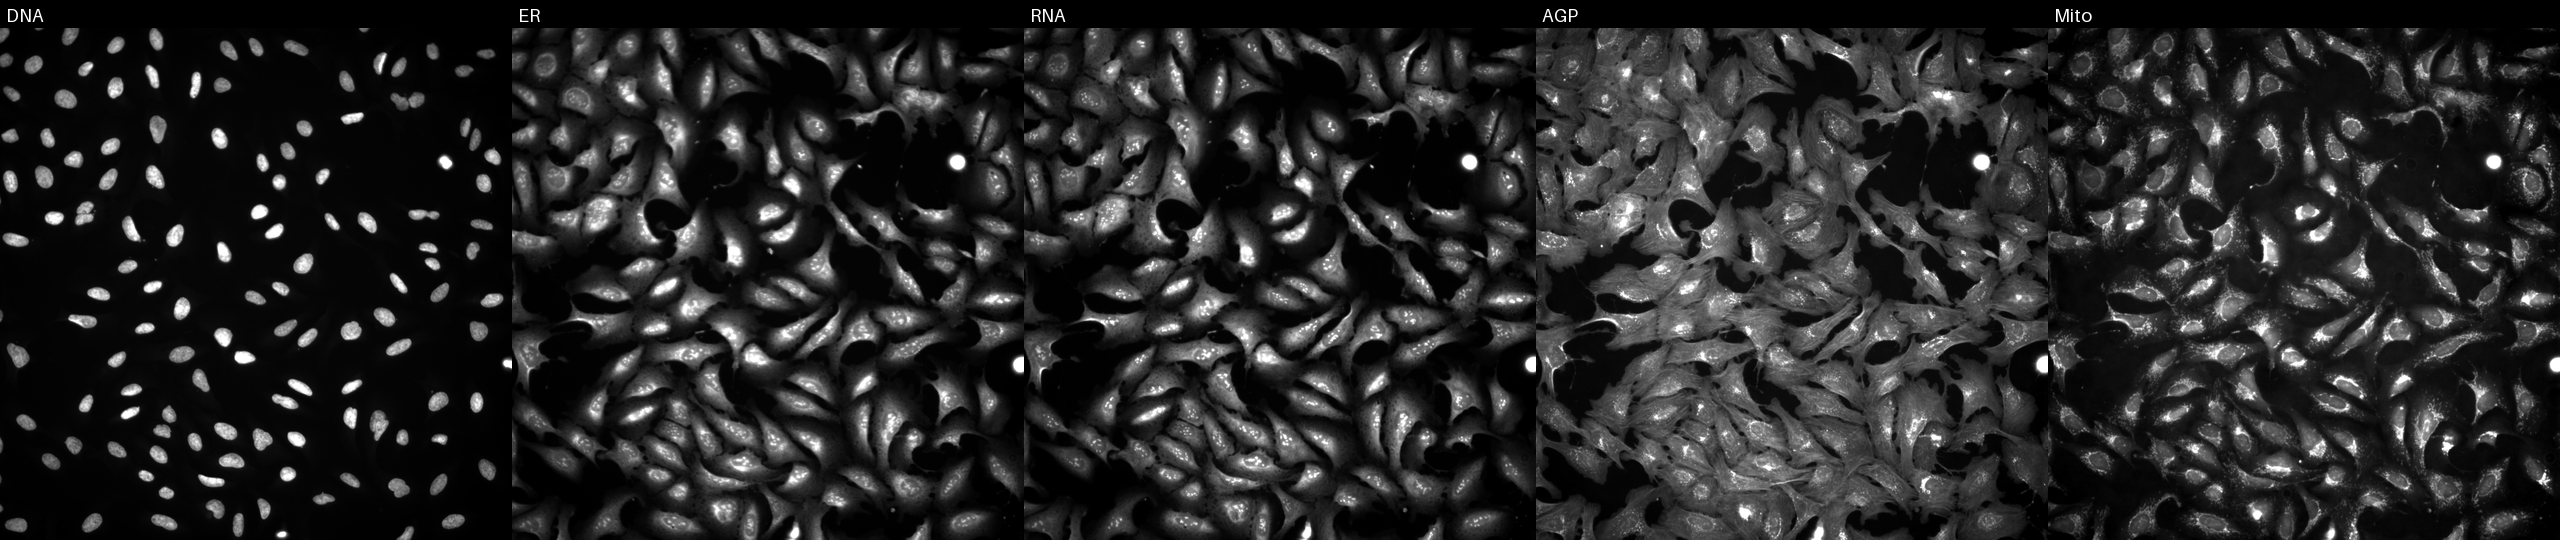
Five-channel Cell Painting image of U2OS cells transduced with a failed ORF construct (JUMP BAD CONSTRUCT marker). From left to right: DNA (nuclei); ER (endoplasmic reticulum); RNA (nucleoli and cytoplasmic RNA); AGP (actin cytoskeleton, Golgi, and plasma membrane); Mito (mitochondria).